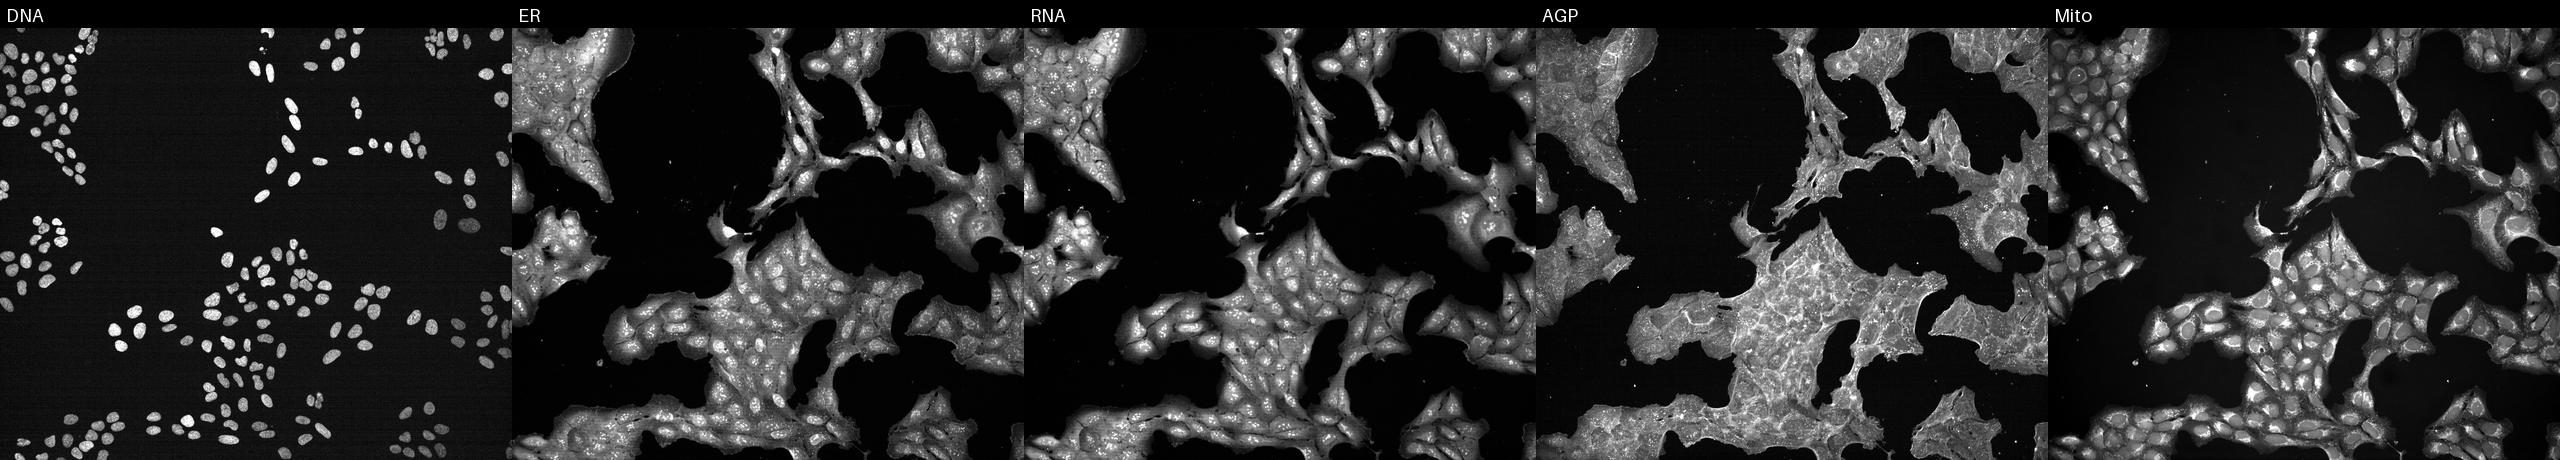
Five-channel Cell Painting image of U2OS cells treated with a small-molecule compound (InChIKey LRRMQNGSYOUANY-UHFFFAOYSA-N) (JUMP id JCP2022_051319). The five panels, left to right, show Hoechst 33342, concanavalin A, SYTO 14, phalloidin and WGA, MitoTracker. Source 7, plate CP2-SC1-25, well K19.